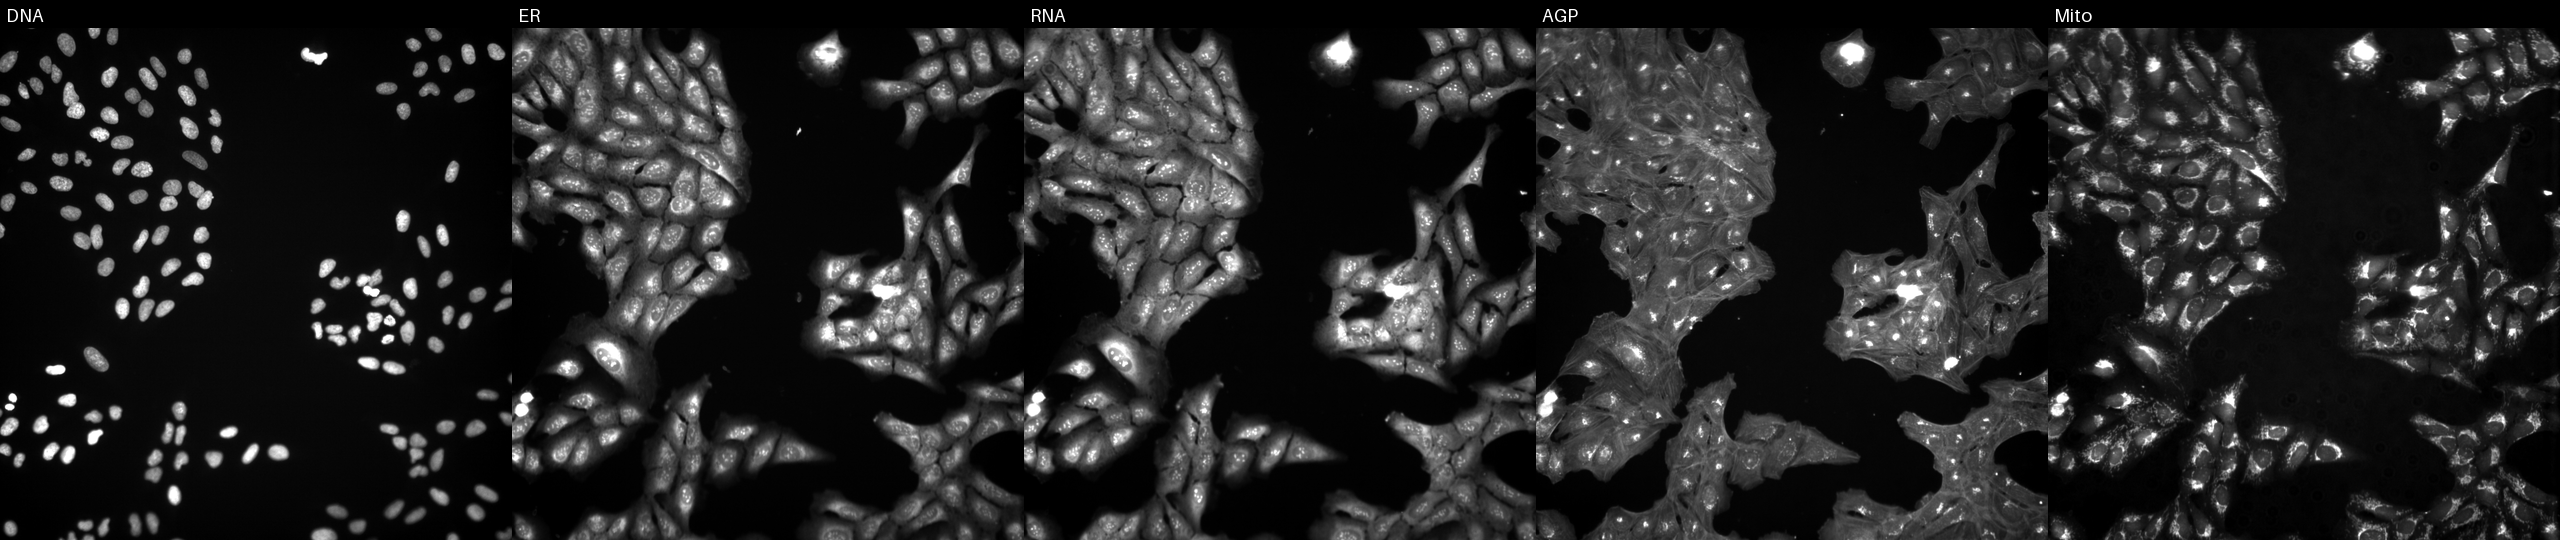
This image strip shows the five Cell Painting channels for a single field of U2OS cells treated with a small-molecule compound (JUMP id JCP2022_075916). From left to right: DNA, ER, RNA, AGP, and Mito.